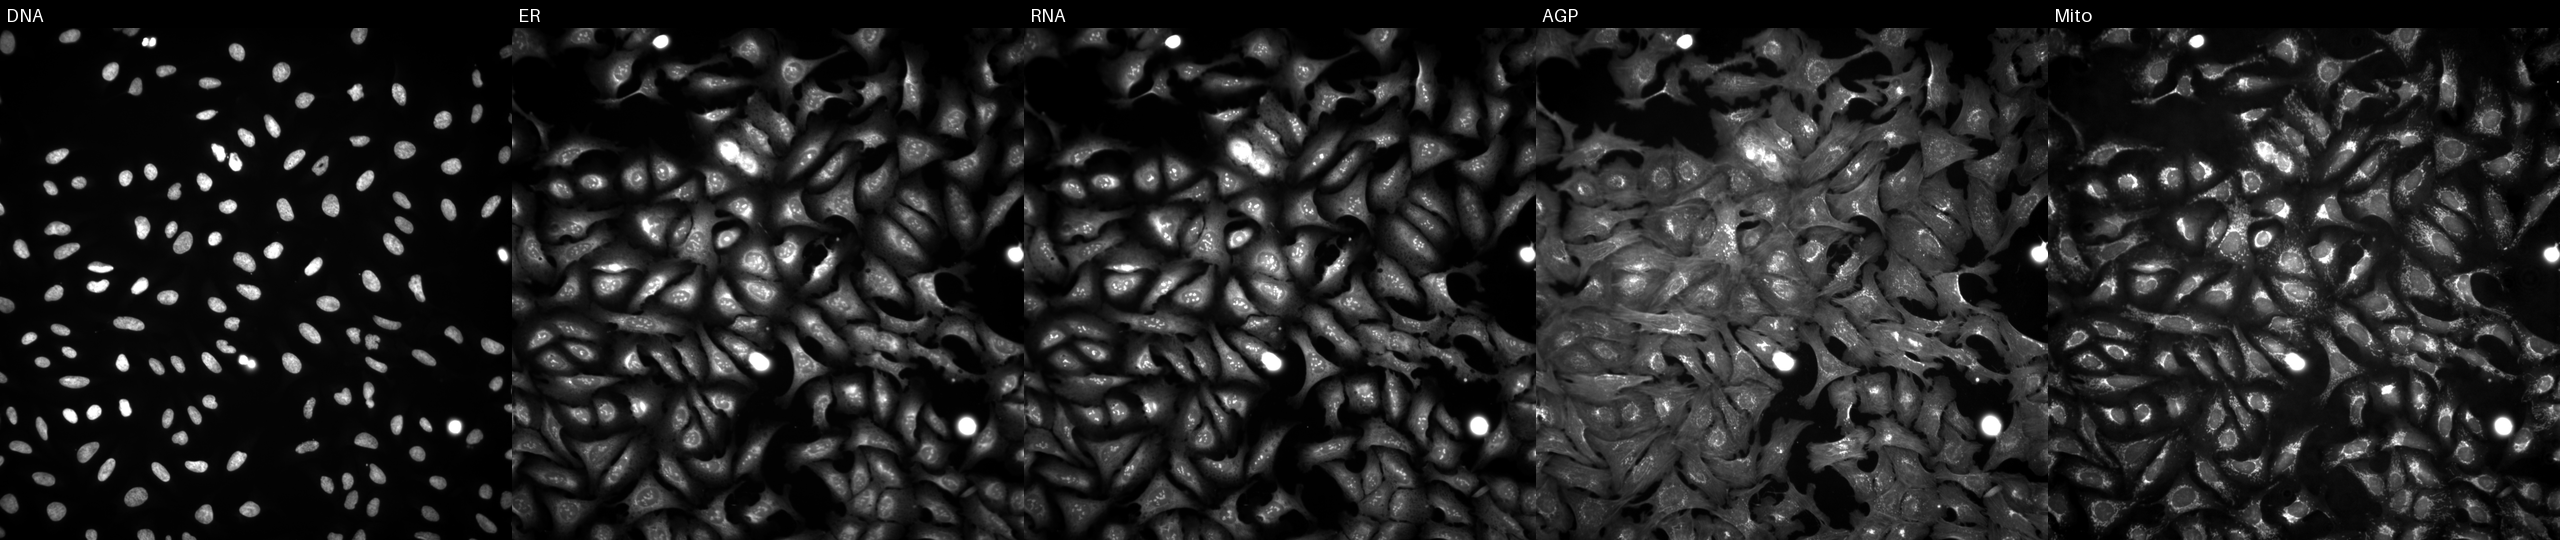
JUMP Cell Painting — ORF plate. U2OS cells with ERBB4 overexpressed (ORF) (JUMP id JCP2022_913663). Channels (left→right): DNA (nuclei); ER (endoplasmic reticulum); RNA (nucleoli and cytoplasmic RNA); AGP (actin cytoskeleton, Golgi, and plasma membrane); Mito (mitochondria).